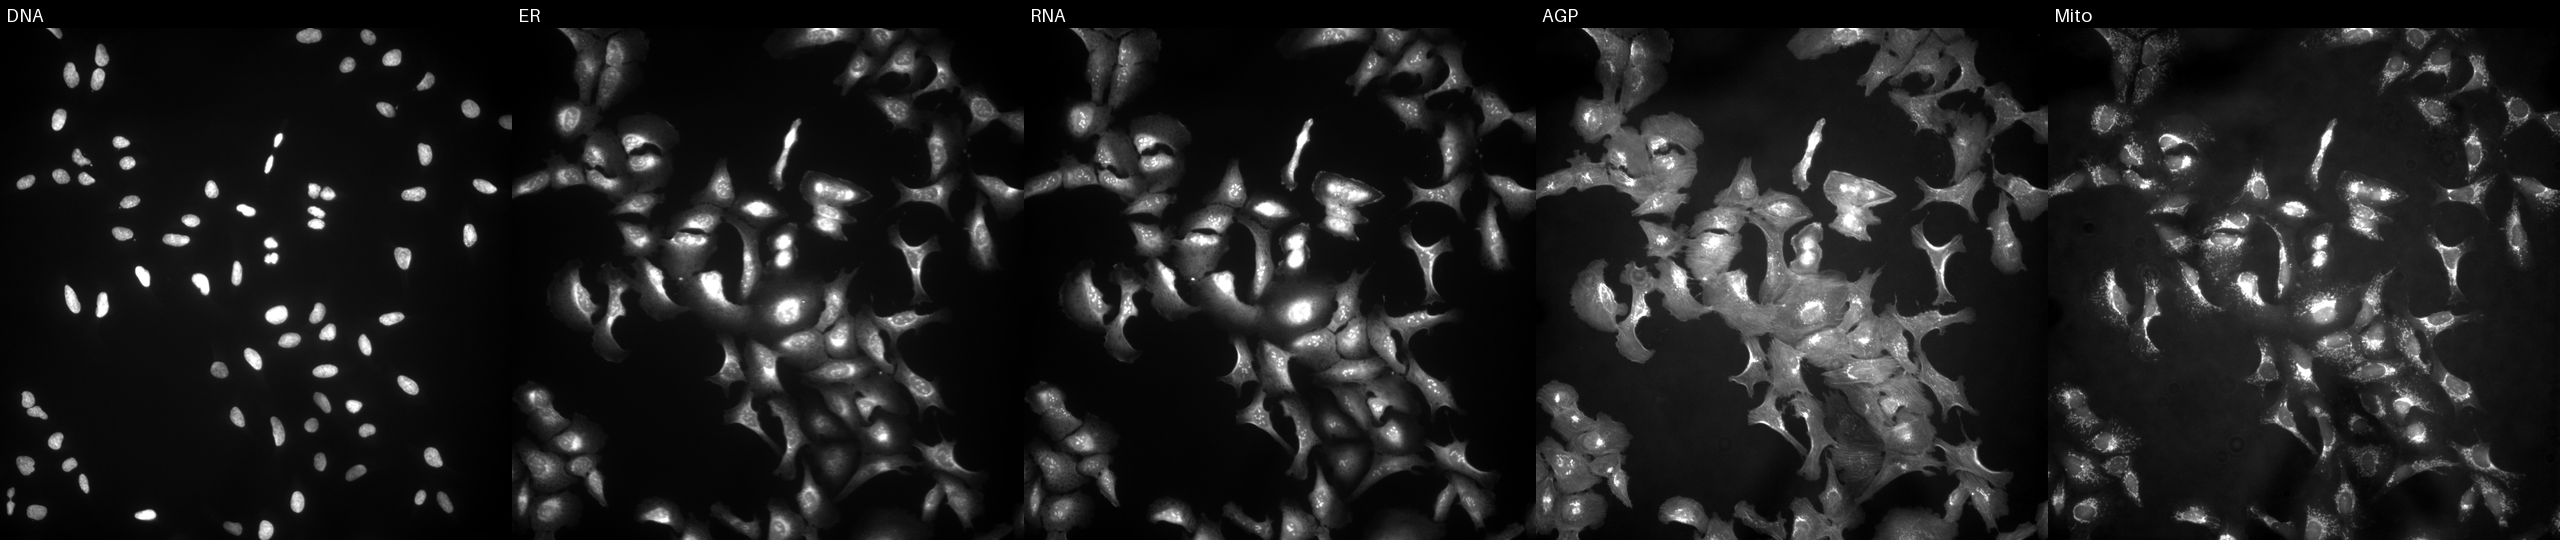
High-content fluorescence microscopy (Cell Painting). Cell line: U2OS. Perturbation: with HNRNPDL overexpressed (ORF) (JUMP id JCP2022_907039). Panels show, left to right, Hoechst 33342, concanavalin A, SYTO 14, phalloidin and WGA, MitoTracker.